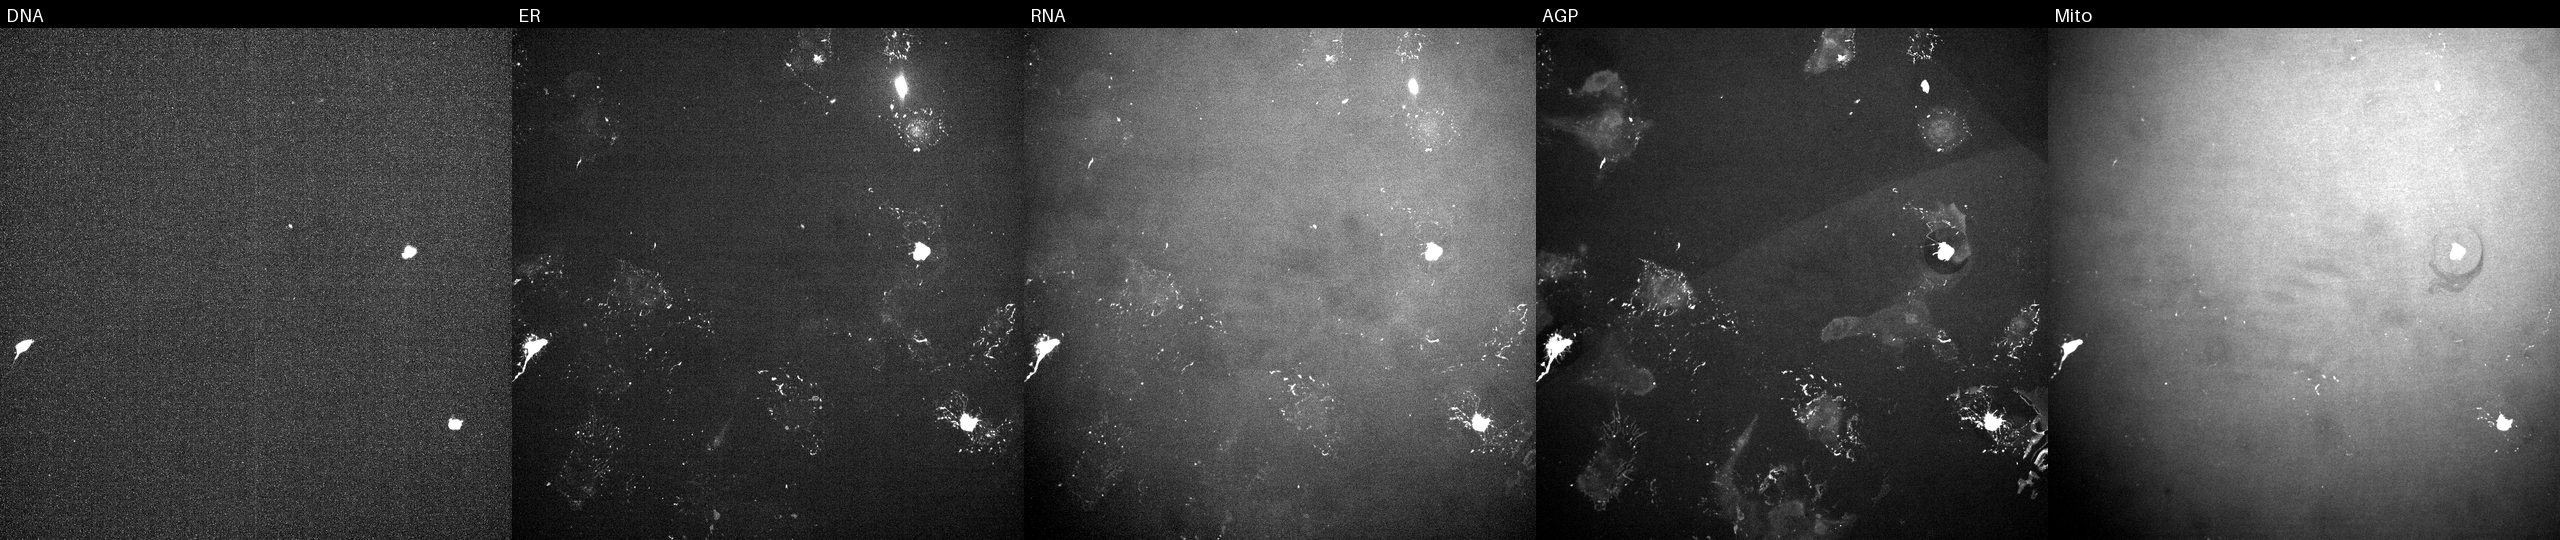
U2OS cells, Cell Painting assay, perturbed with a small-molecule compound (InChIKey IAYGCINLNONXHY-UHFFFAOYSA-N) [SMILES: NC(=O)Nc1cc(-c2cccc(F)c2)sc1C(=O)NC1CCCNC1]. The five panels, left to right, show DNA (nuclei); ER (endoplasmic reticulum); RNA (nucleoli and cytoplasmic RNA); AGP (actin cytoskeleton, Golgi, and plasma membrane); Mito (mitochondria). Each panel is percentile-stretched 16-bit fluorescence.